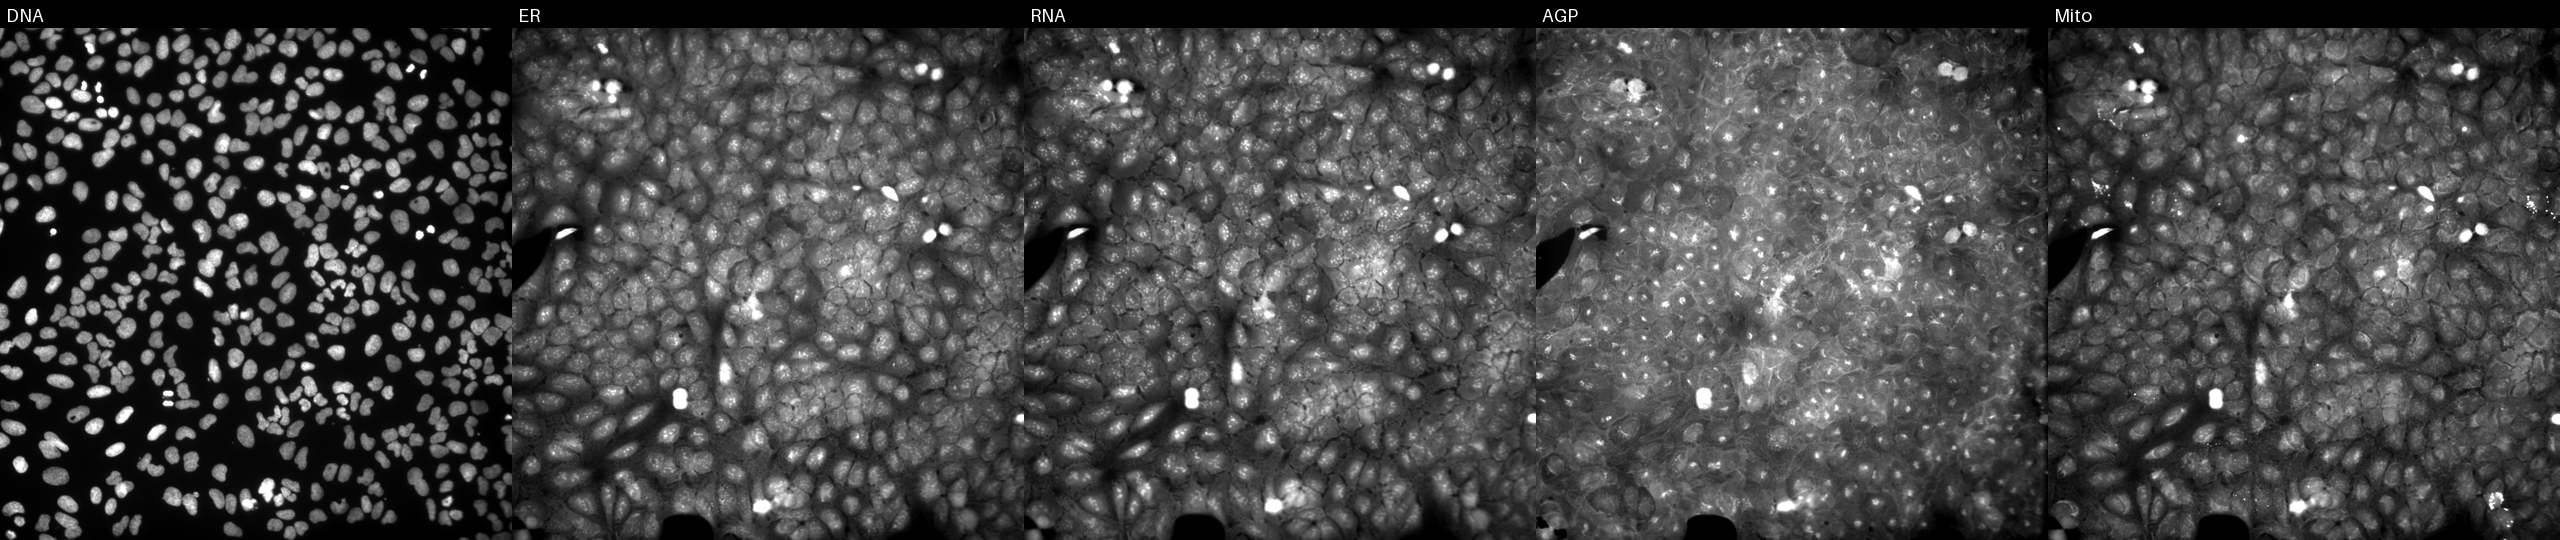
JUMP Cell Painting — COMPOUND plate. U2OS cells treated with a small-molecule compound (InChIKey CXXDZJLDICBAAF-UHFFFAOYSA-N) [SMILES: CCOC(=O)c1sc2ncnc(N3CCN(c4ccc(OC)cc4)CC3)c2c1C]. The five panels, left to right, show DNA, ER, RNA, AGP, and Mito. Source 9, plate GR00003381, well U36.